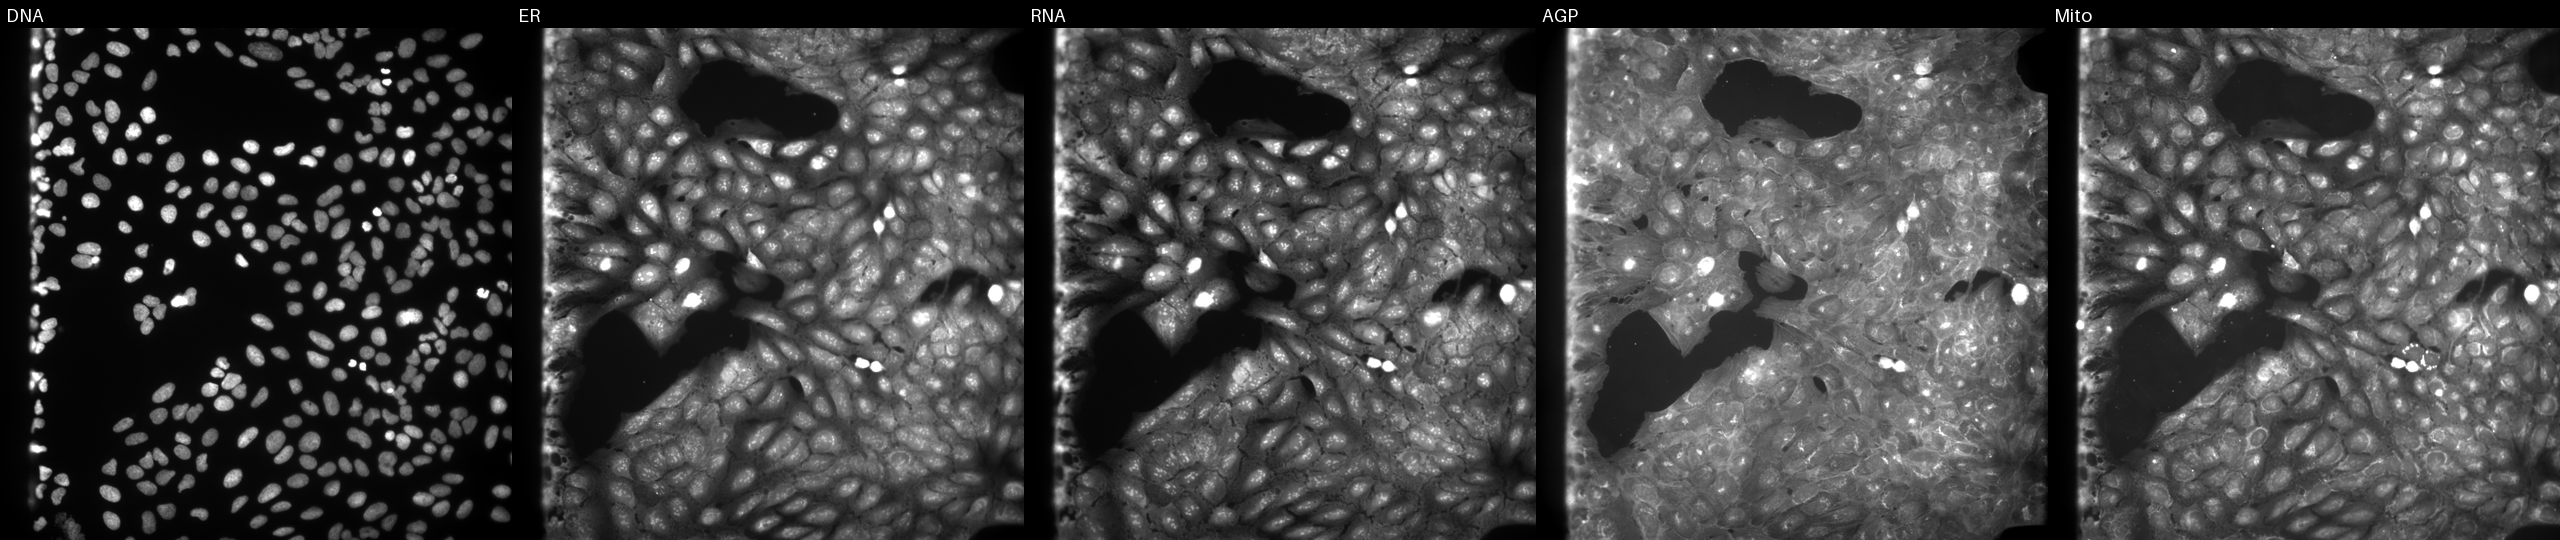
U2OS cells, Cell Painting assay, perturbed with a small-molecule compound (InChIKey HHAYOUAAQBYJRH-UHFFFAOYSA-N) [SMILES: CCOC(=O)C1CCCN(C2=NC(=O)C(=Cc3ccc(OC)cc3)S2)C1]. Panels show, left to right, Hoechst 33342, concanavalin A, SYTO 14, phalloidin and WGA, MitoTracker. Each panel is percentile-stretched 16-bit fluorescence. Source 9, plate GR00003382, well D09.